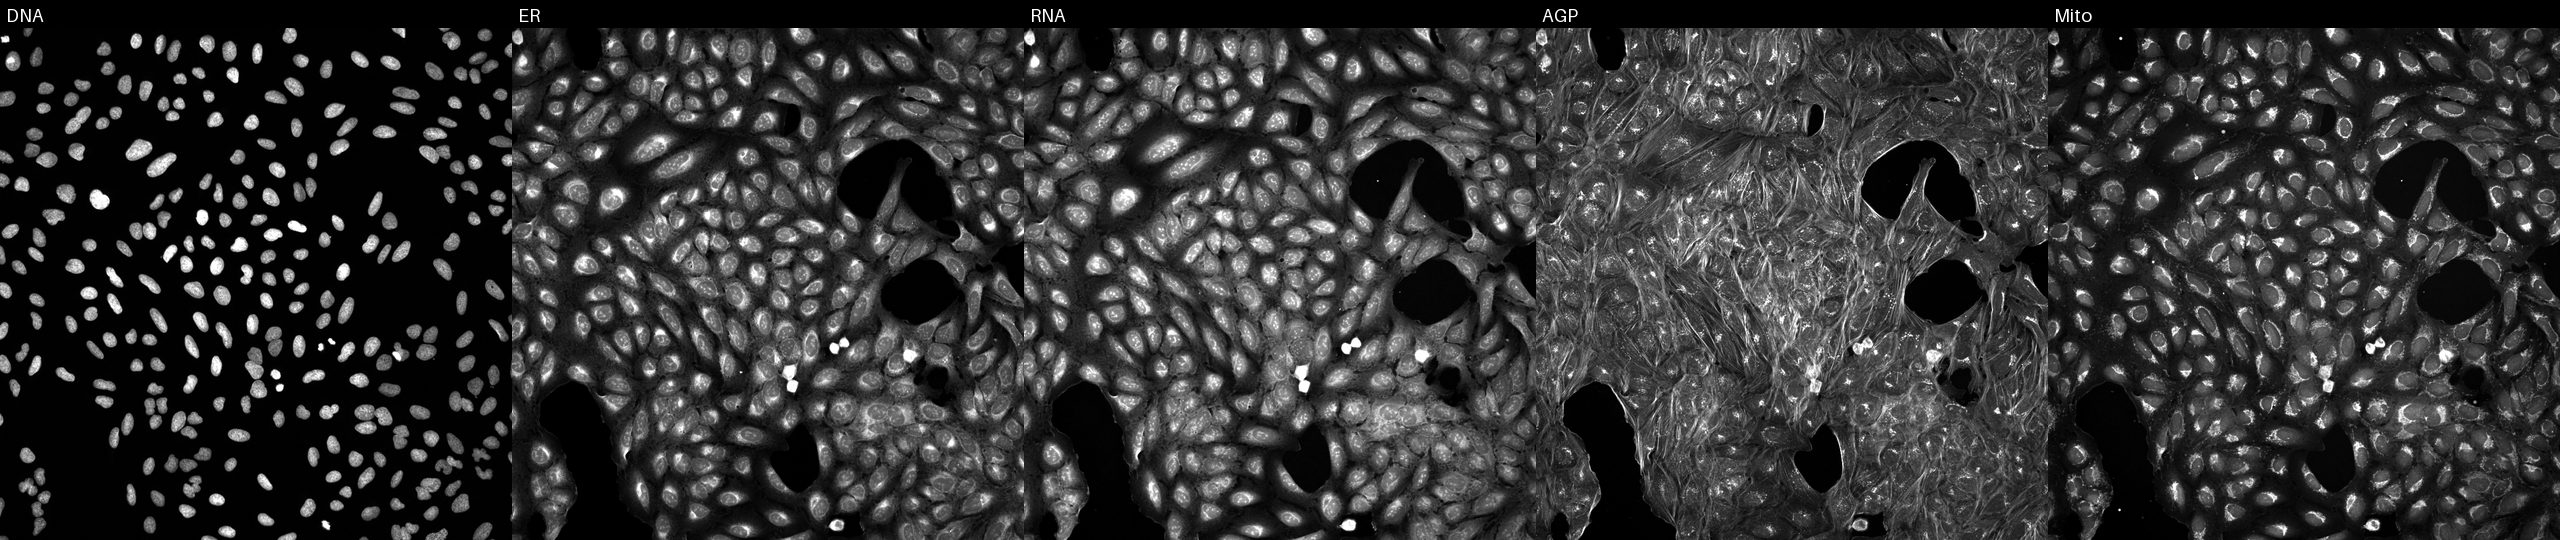
This image strip shows the five Cell Painting channels for a single field of U2OS cells perturbed with a small-molecule compound (InChIKey QNQZWEGMKJBHEM-UHFFFAOYSA-N). The five panels, left to right, show DNA, ER, RNA, AGP, and Mito.